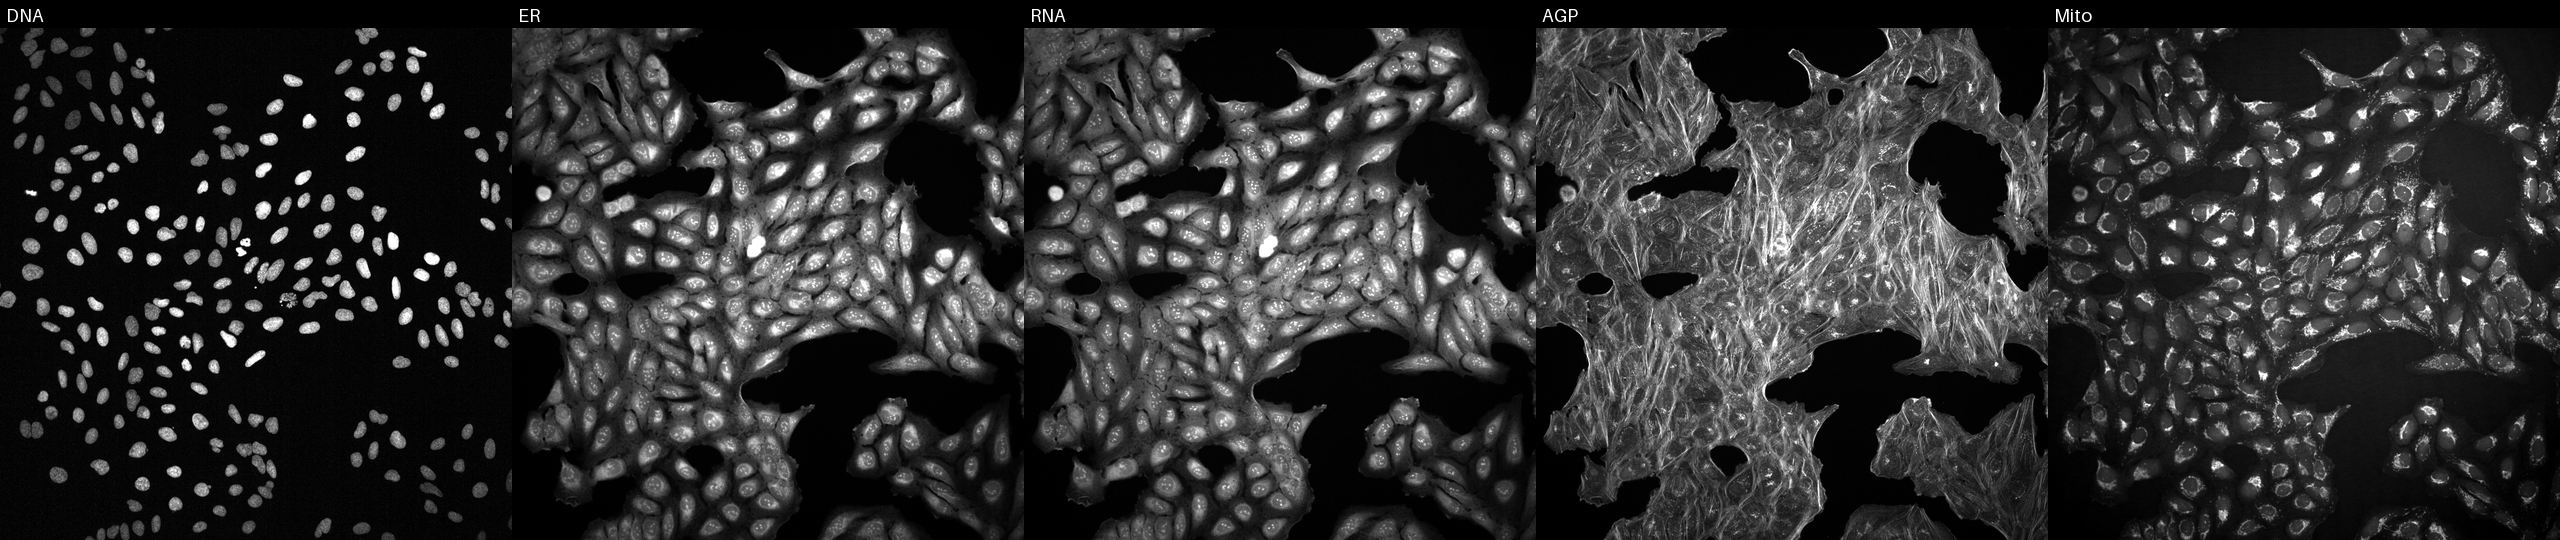
From left to right: DNA, ER, RNA, AGP, and Mito. U2OS osteosarcoma cells perturbed with a small-molecule compound (InChIKey QXKHYNVANLEOEG-UHFFFAOYSA-N). Cell Painting assay, JUMP-CP dataset. Source 2, plate 1053600674, well H07.